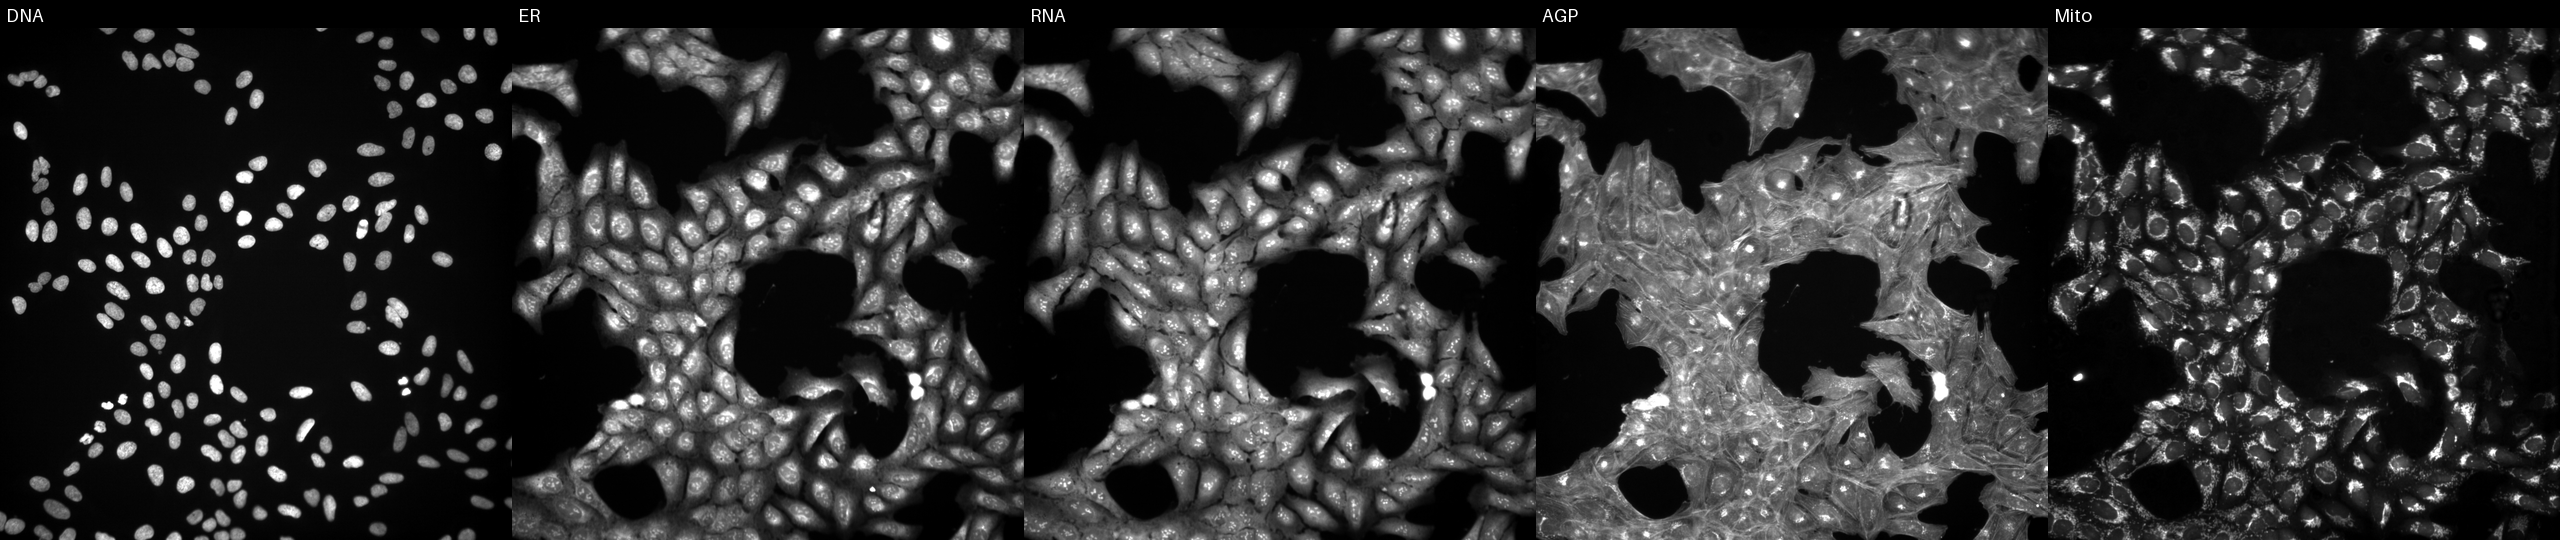
The five panels, left to right, show Hoechst 33342, concanavalin A, SYTO 14, phalloidin and WGA, MitoTracker. U2OS osteosarcoma cells perturbed with a small-molecule compound [SMILES: Cc1noc(-c2ccc(CSCCC(=O)O)cc2)c1NC(=O)OC(C)c1ccccc1Cl]. Cell Painting assay, JUMP-CP dataset. Source 3, plate JCPQC051, well P09.